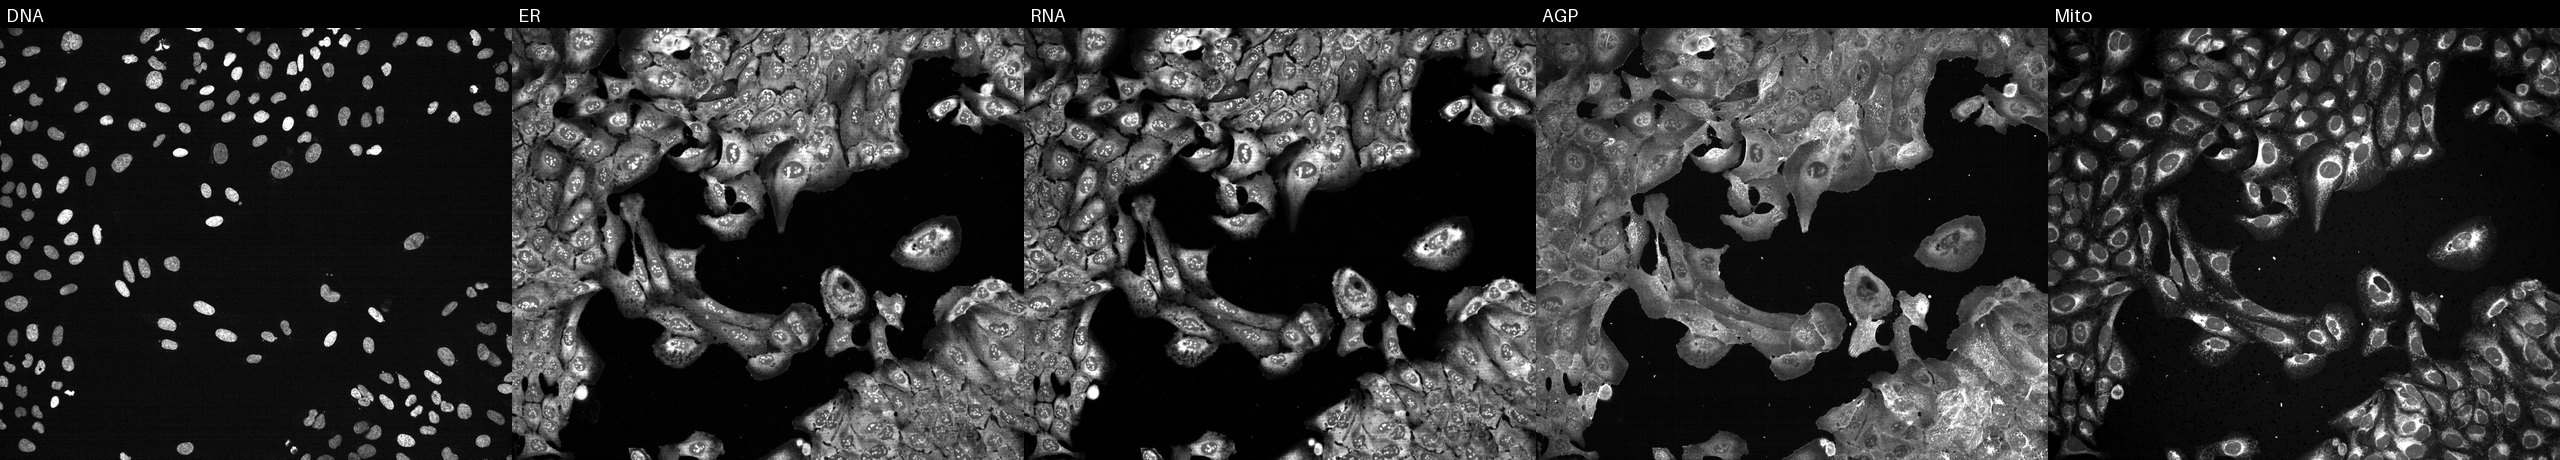
Five-channel Cell Painting image of U2OS cells CRISPR-edited to disrupt SLC2A2. Channels (left→right): DNA (nuclei); ER (endoplasmic reticulum); RNA (nucleoli and cytoplasmic RNA); AGP (actin cytoskeleton, Golgi, and plasma membrane); Mito (mitochondria).